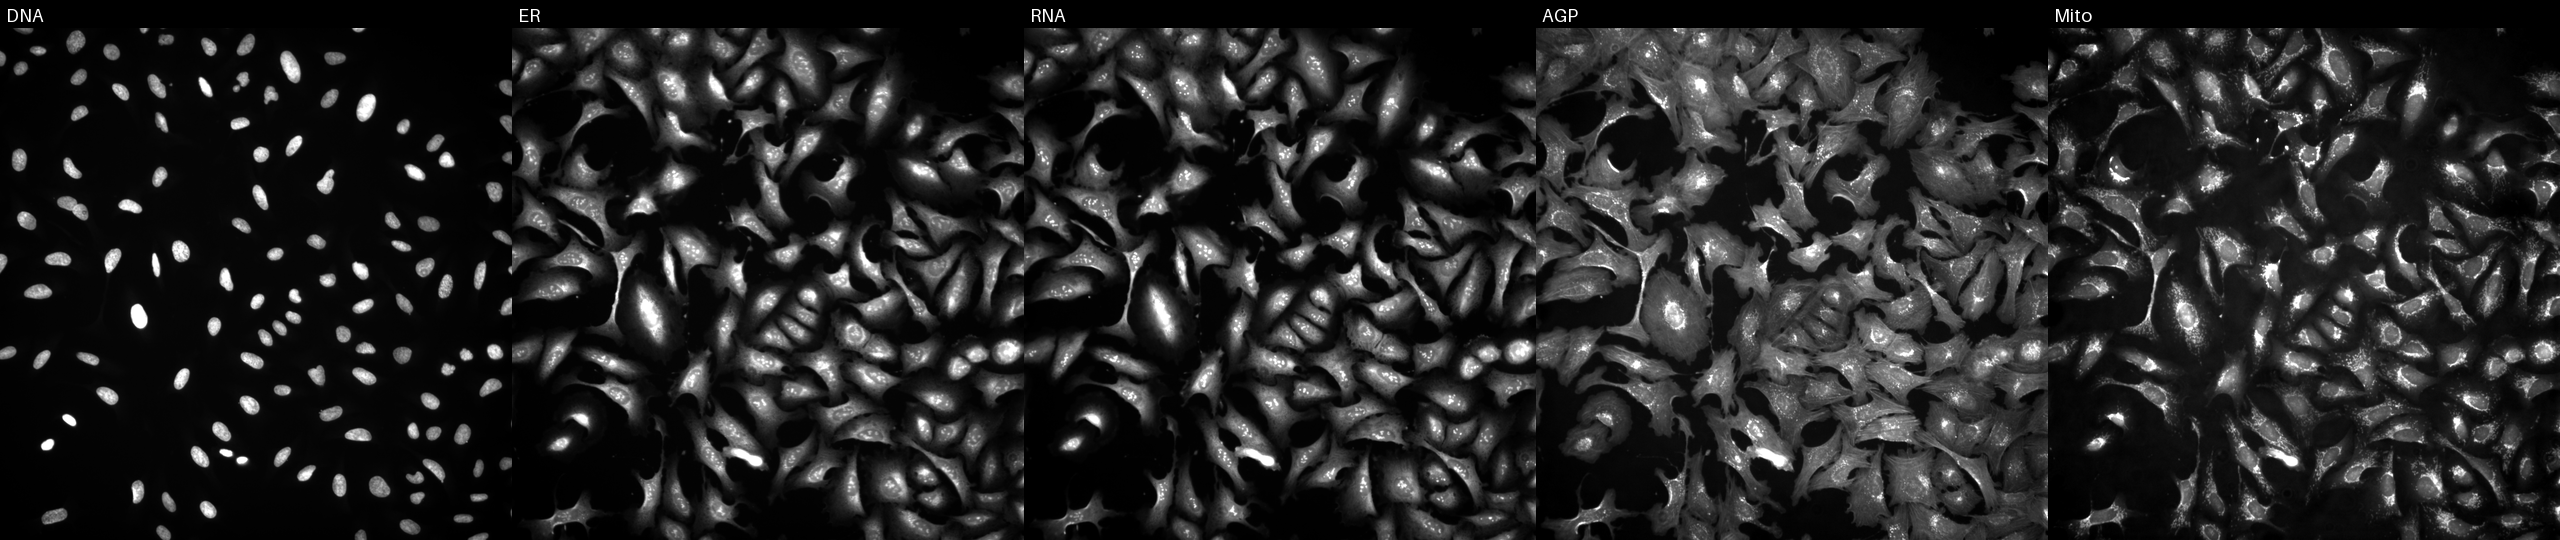
Channels (left→right): Hoechst 33342, concanavalin A, SYTO 14, phalloidin and WGA, MitoTracker. U2OS osteosarcoma cells overexpressing FGFR3 via ORF transduction. Cell Painting assay, JUMP-CP dataset.